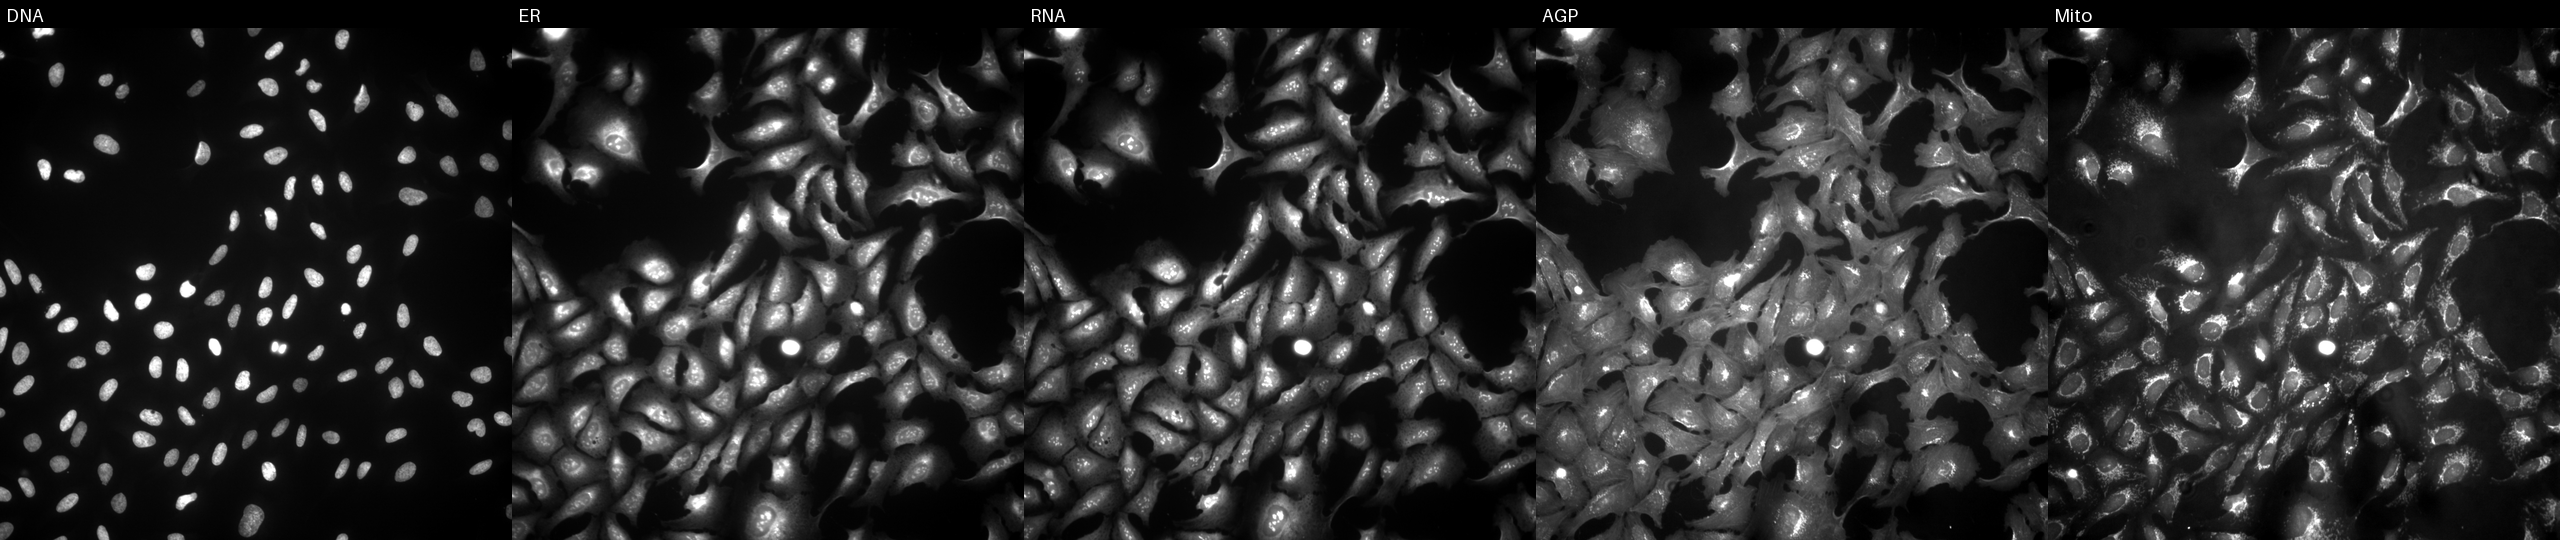
This image strip shows the five Cell Painting channels for a single field of U2OS cells transduced with an ORF construct for TUBE1. The five panels, left to right, show DNA, ER, RNA, AGP, and Mito. Source 4, plate BR00123506, well F03.